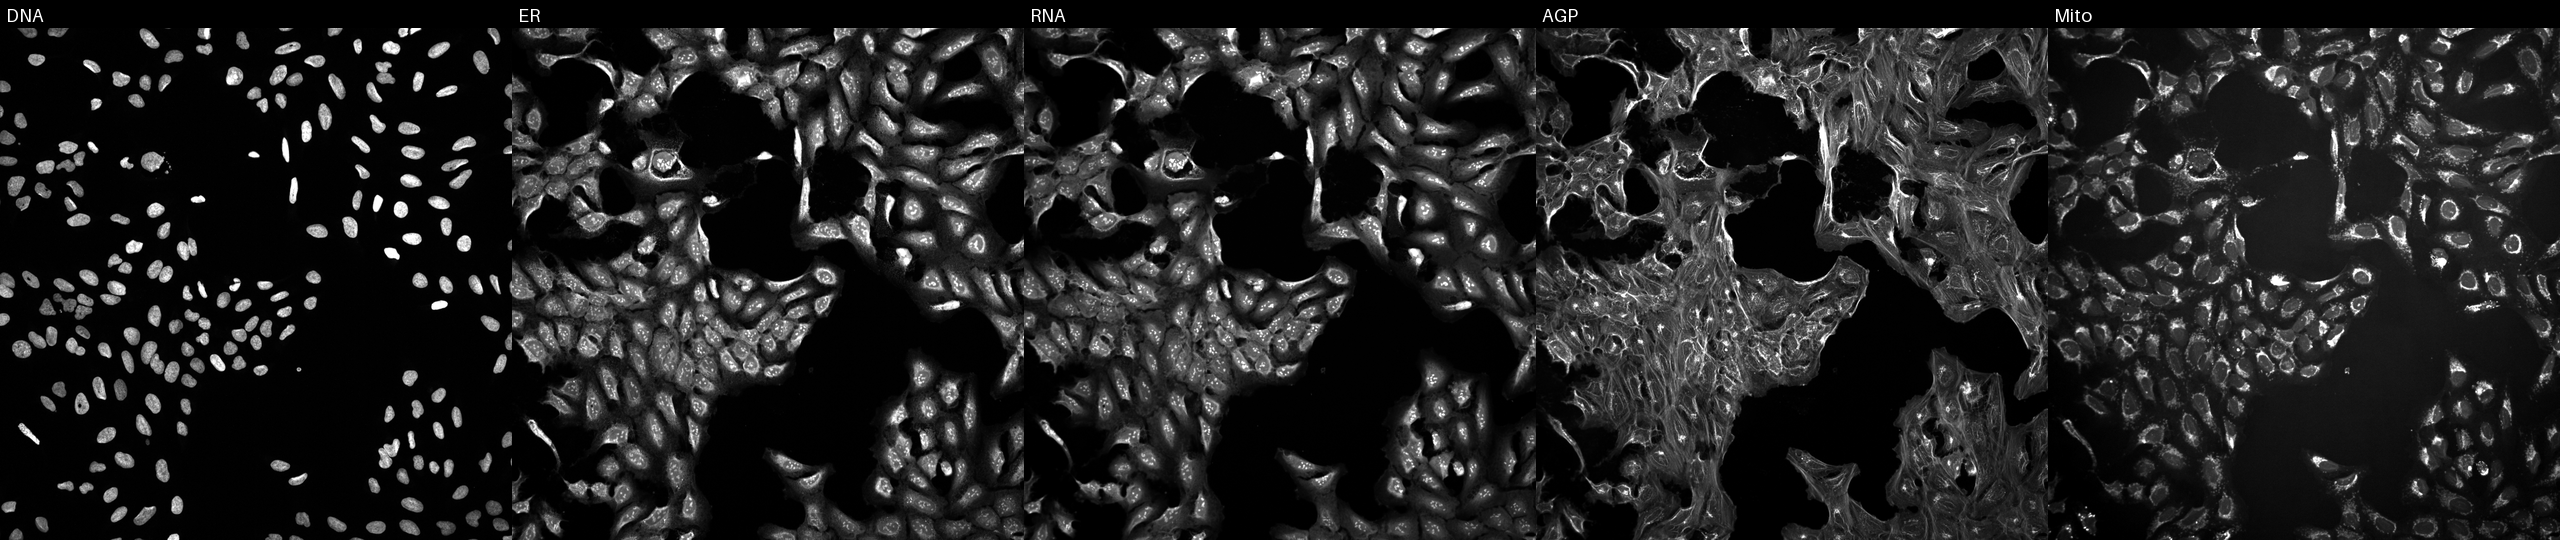
This image strip shows the five Cell Painting channels for a single field of U2OS cells treated with a small-molecule compound (InChIKey UCAGLBKTLXCODC-UHFFFAOYSA-N) [SMILES: NS(=O)(=O)c1ccc(C(=O)O)cc1]. From left to right: DNA, ER, RNA, AGP, and Mito. Source 10, plate Dest210726-160150, well K03.